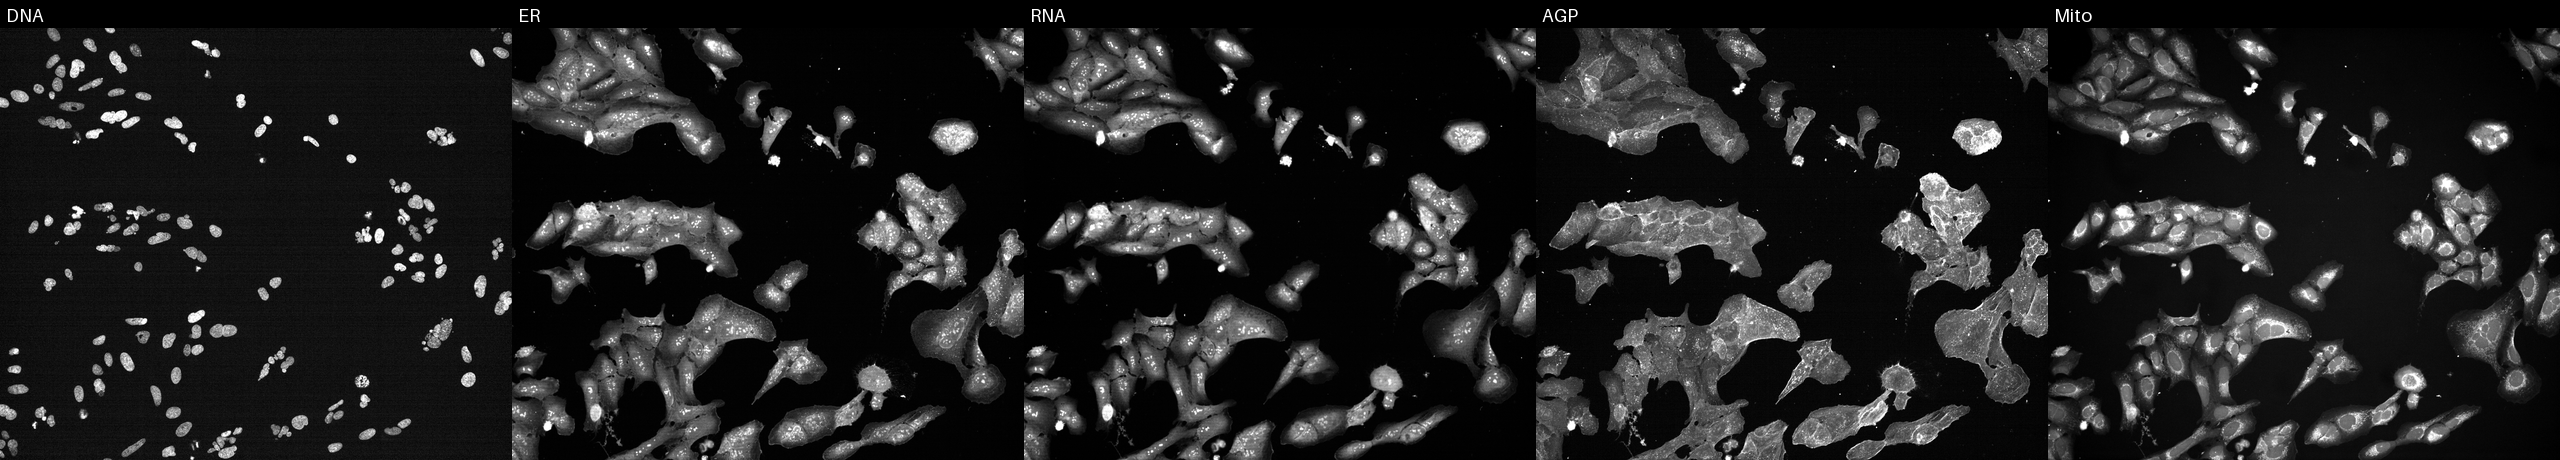
Five-channel Cell Painting image of U2OS cells treated with a small-molecule compound. Panels show, left to right, DNA, ER, RNA, AGP, and Mito.